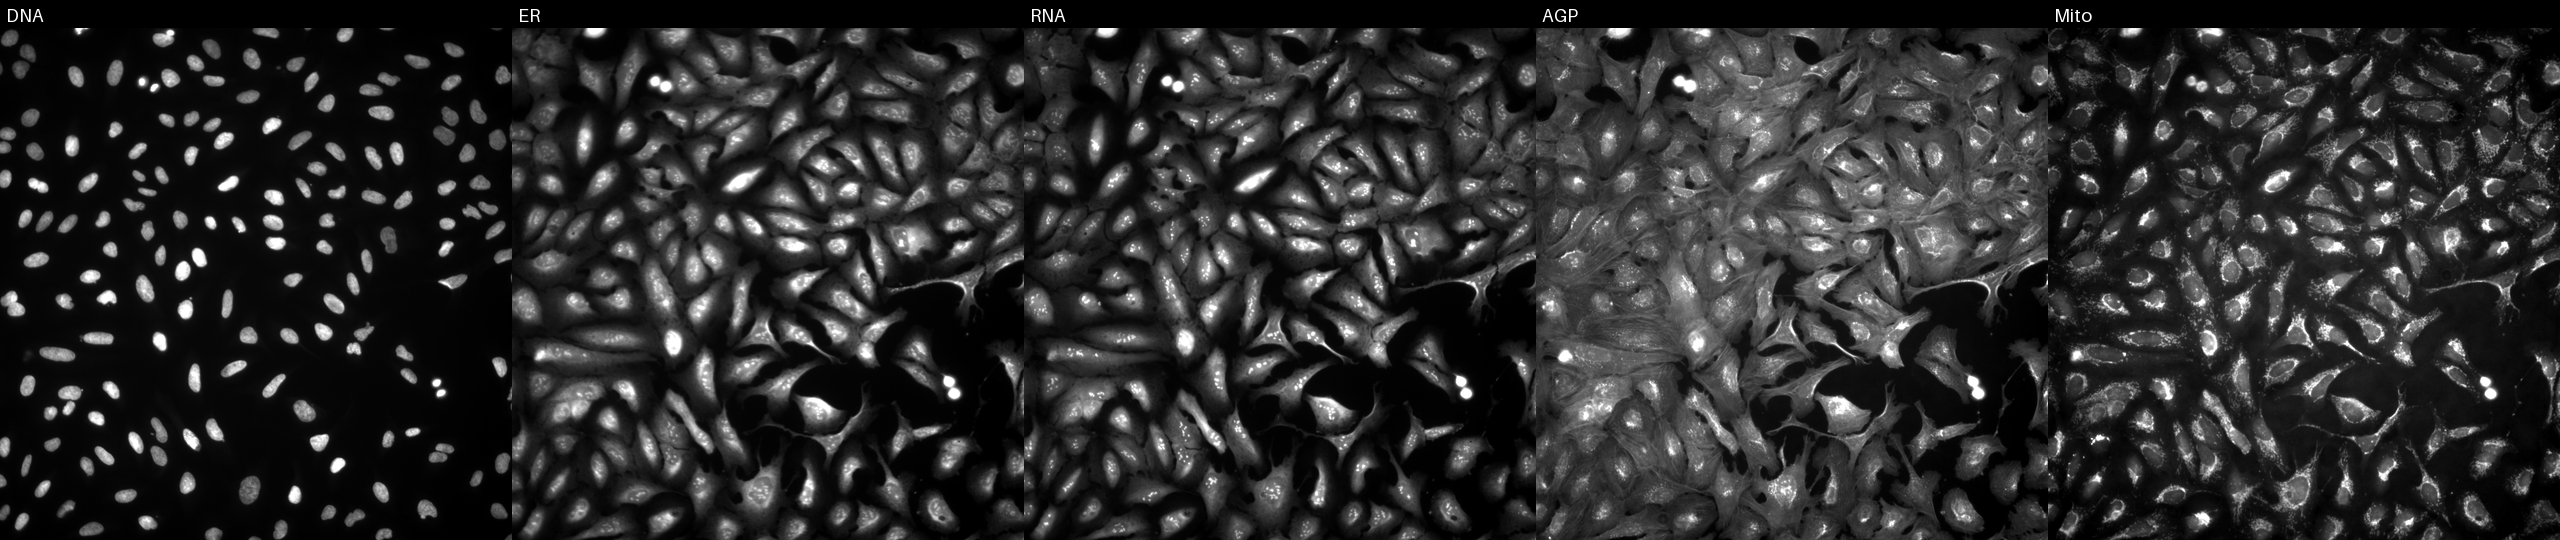
Panels show, left to right, Hoechst 33342, concanavalin A, SYTO 14, phalloidin and WGA, MitoTracker. U2OS osteosarcoma cells overexpressing NDUFA1 via ORF transduction. Cell Painting assay, JUMP-CP dataset. Source 4, plate BR00123509, well L01.